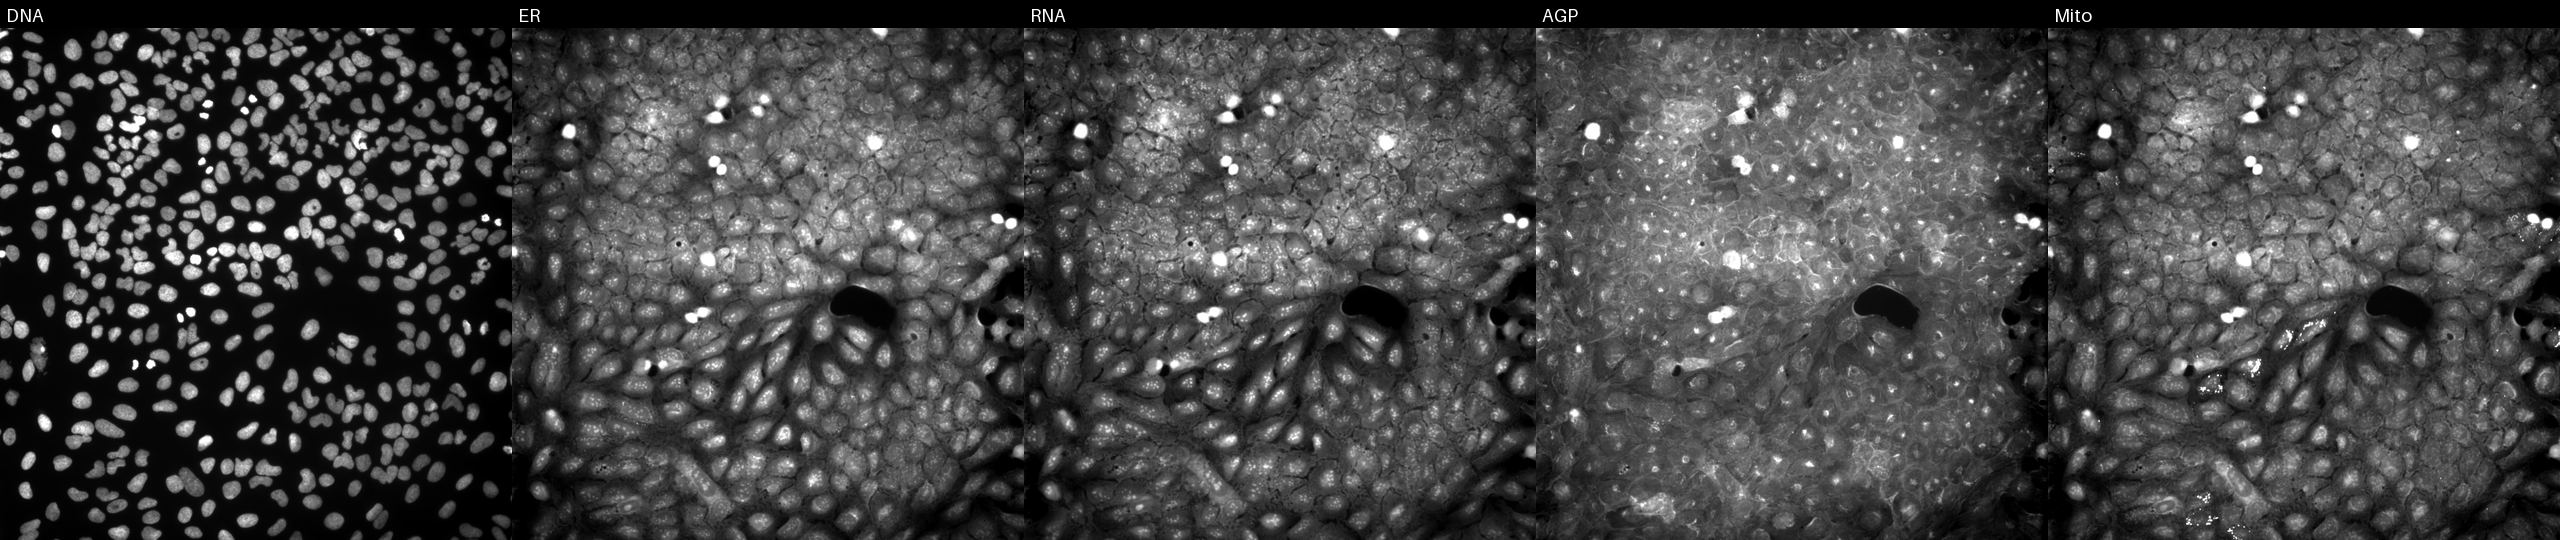
JUMP Cell Painting — COMPOUND plate. U2OS cells treated with quinidine (positive-control compound) (JUMP id JCP2022_050797). Channels (left→right): DNA (nuclei); ER (endoplasmic reticulum); RNA (nucleoli and cytoplasmic RNA); AGP (actin cytoskeleton, Golgi, and plasma membrane); Mito (mitochondria).